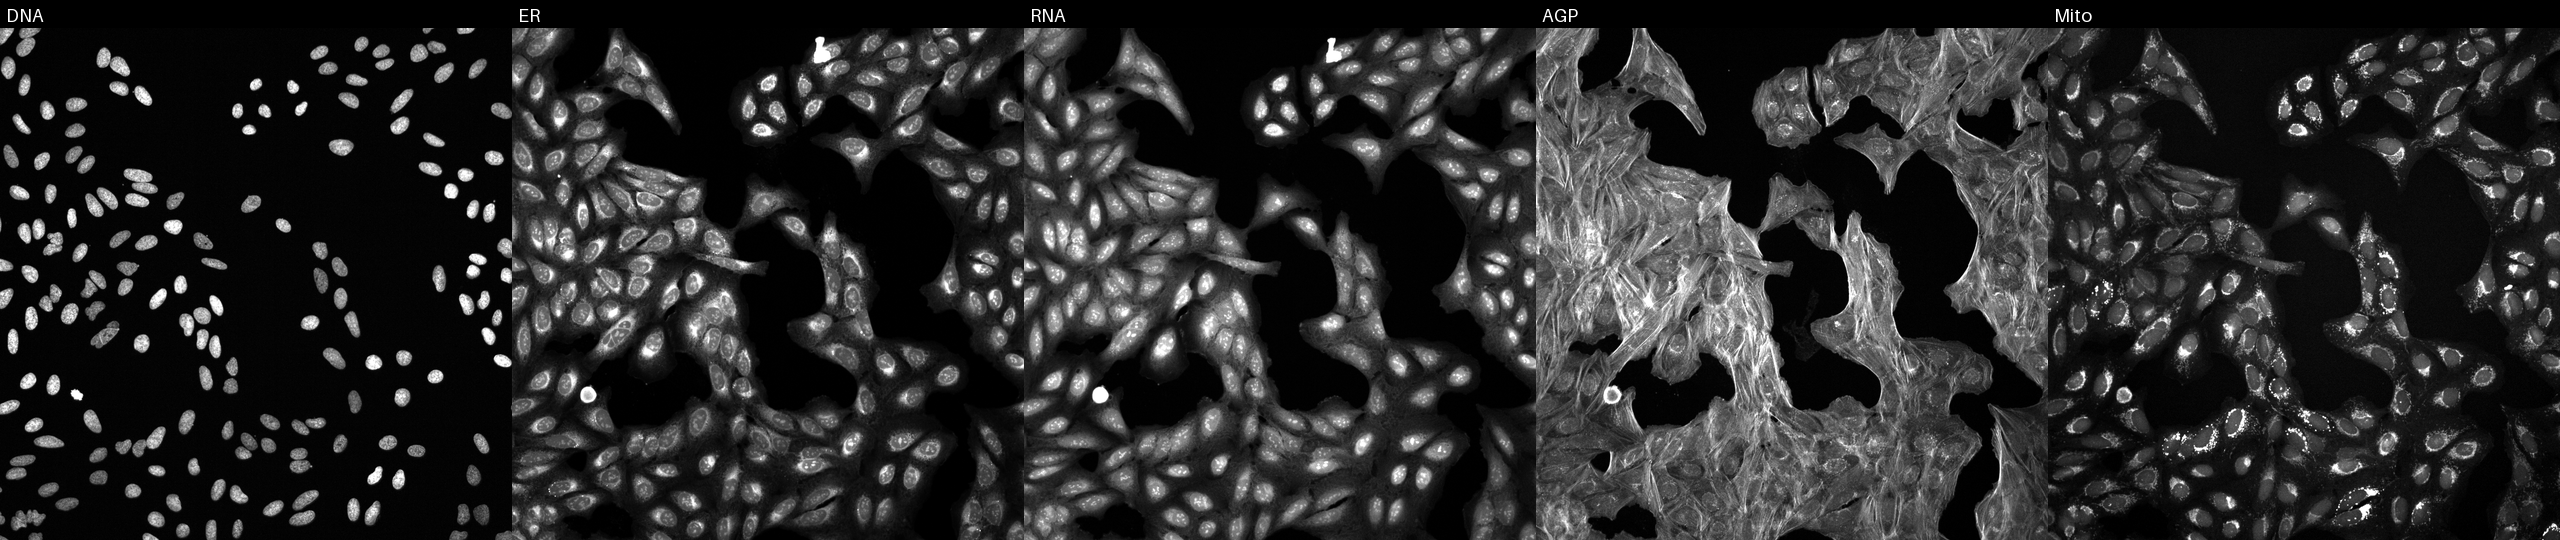
JUMP Cell Painting — COMPOUND plate. U2OS cells exposed to a small-molecule compound (InChIKey UGDQMAVHDCCGRY-UHFFFAOYSA-N) [SMILES: Cc1cc(C)c(S(=O)(=O)N(C)CC(=O)NCc2ccncc2)c(C)c1]. The five panels, left to right, show DNA (nuclei); ER (endoplasmic reticulum); RNA (nucleoli and cytoplasmic RNA); AGP (actin cytoskeleton, Golgi, and plasma membrane); Mito (mitochondria).